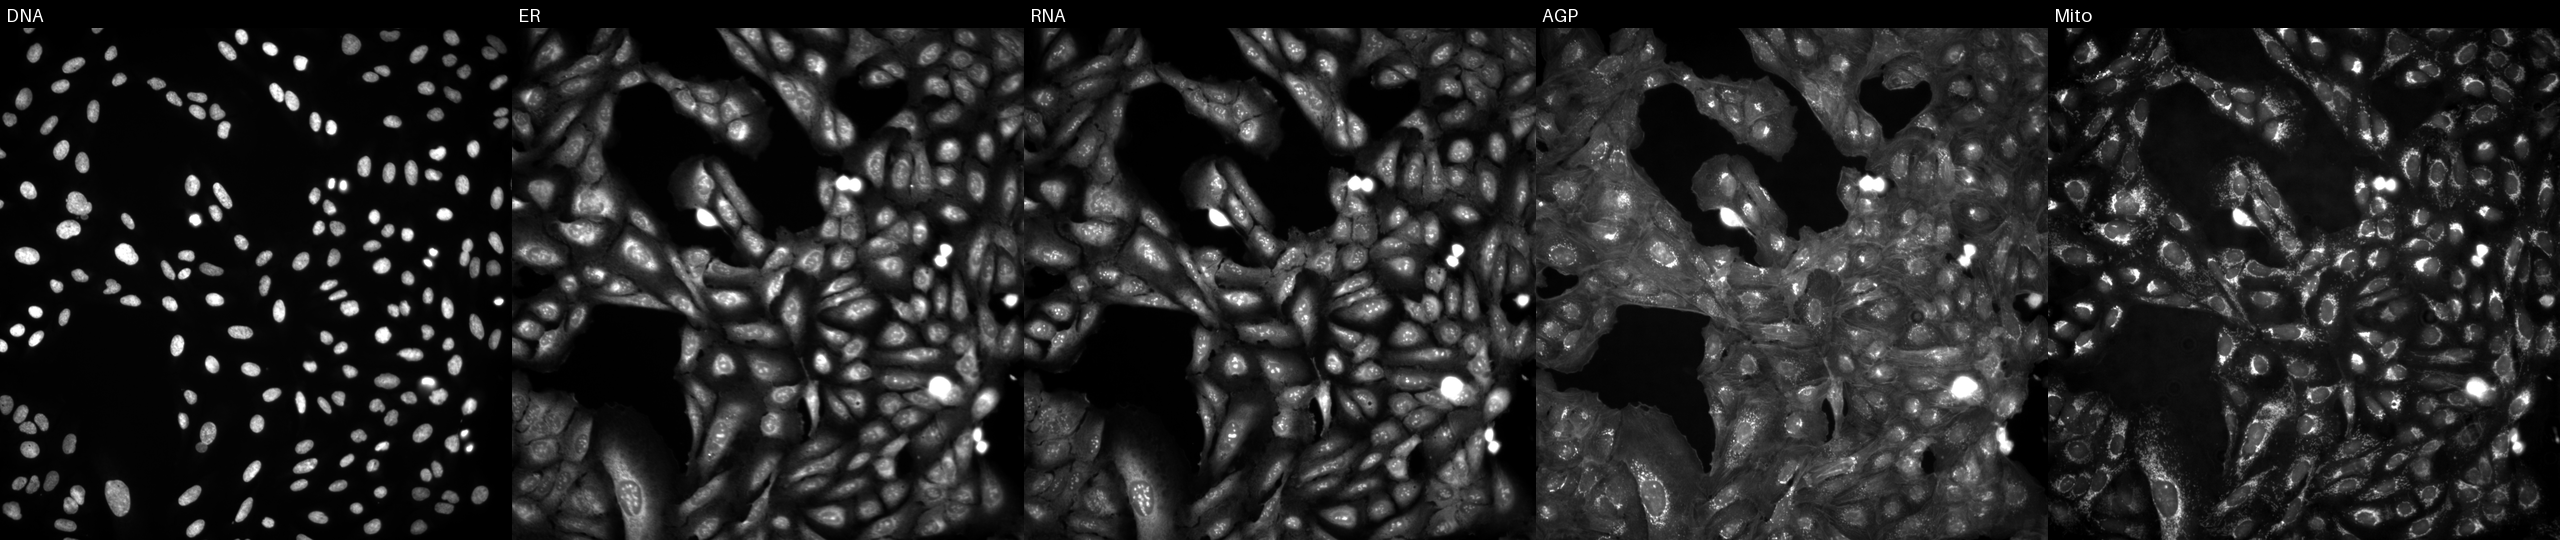
High-content fluorescence microscopy (Cell Painting). Cell line: U2OS. Perturbation: untreated (empty-well control) (JUMP id JCP2022_999999). From left to right: DNA (nuclei); ER (endoplasmic reticulum); RNA (nucleoli and cytoplasmic RNA); AGP (actin cytoskeleton, Golgi, and plasma membrane); Mito (mitochondria).